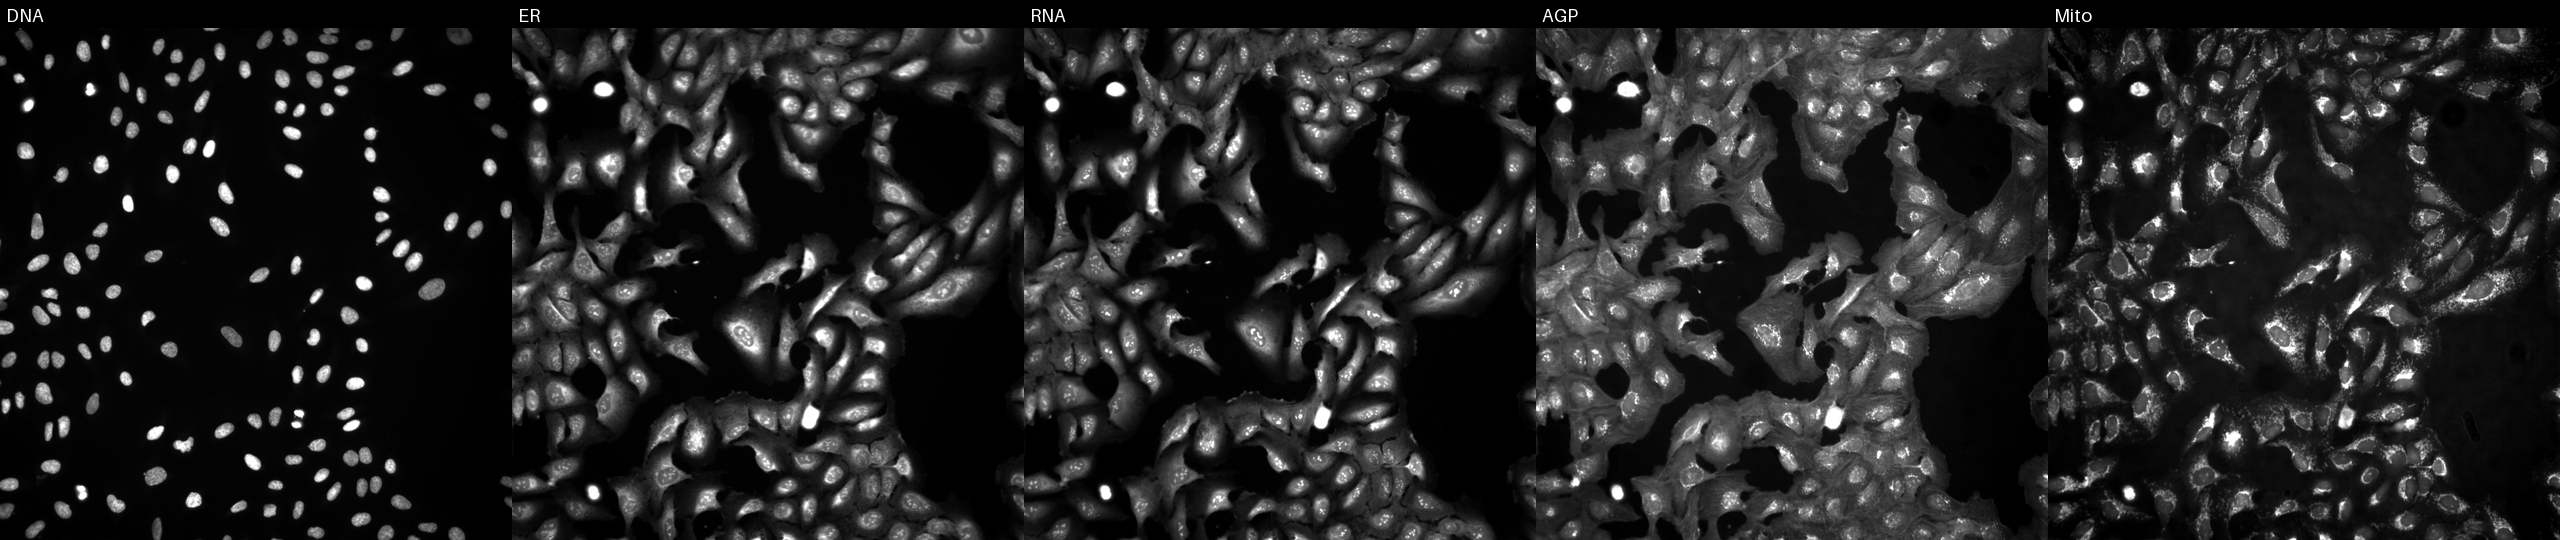
Channels (left→right): Hoechst 33342, concanavalin A, SYTO 14, phalloidin and WGA, MitoTracker. U2OS osteosarcoma cells in an empty control well (no perturbation) (JUMP id JCP2022_999999). Cell Painting assay, JUMP-CP dataset.